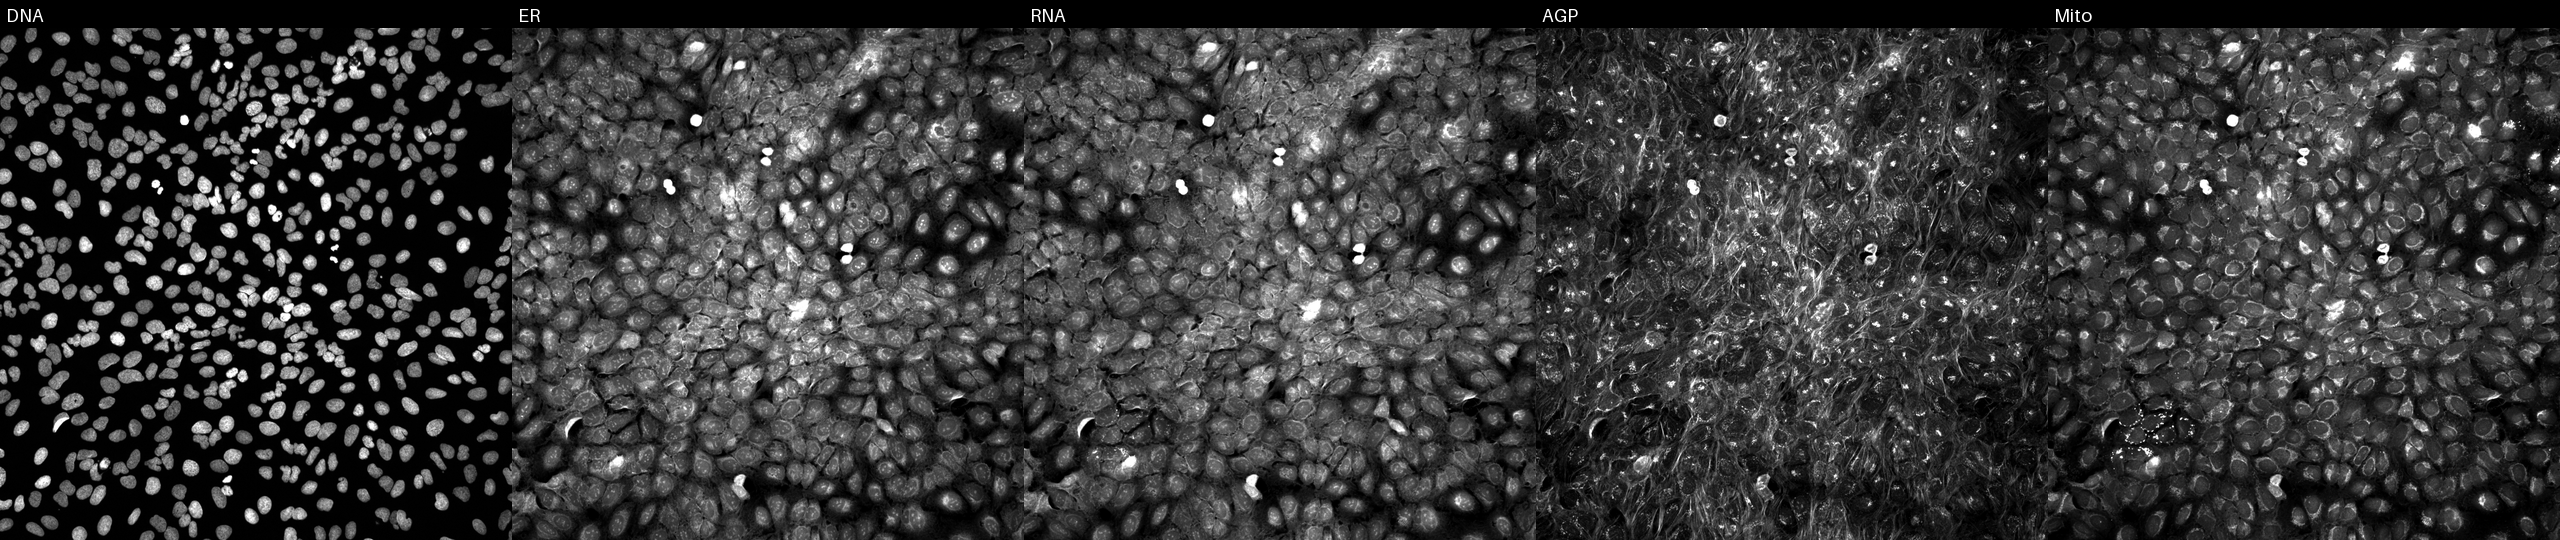
Five-channel Cell Painting image of U2OS cells perturbed with a small-molecule compound. The five panels, left to right, show DNA (nuclei); ER (endoplasmic reticulum); RNA (nucleoli and cytoplasmic RNA); AGP (actin cytoskeleton, Golgi, and plasma membrane); Mito (mitochondria).